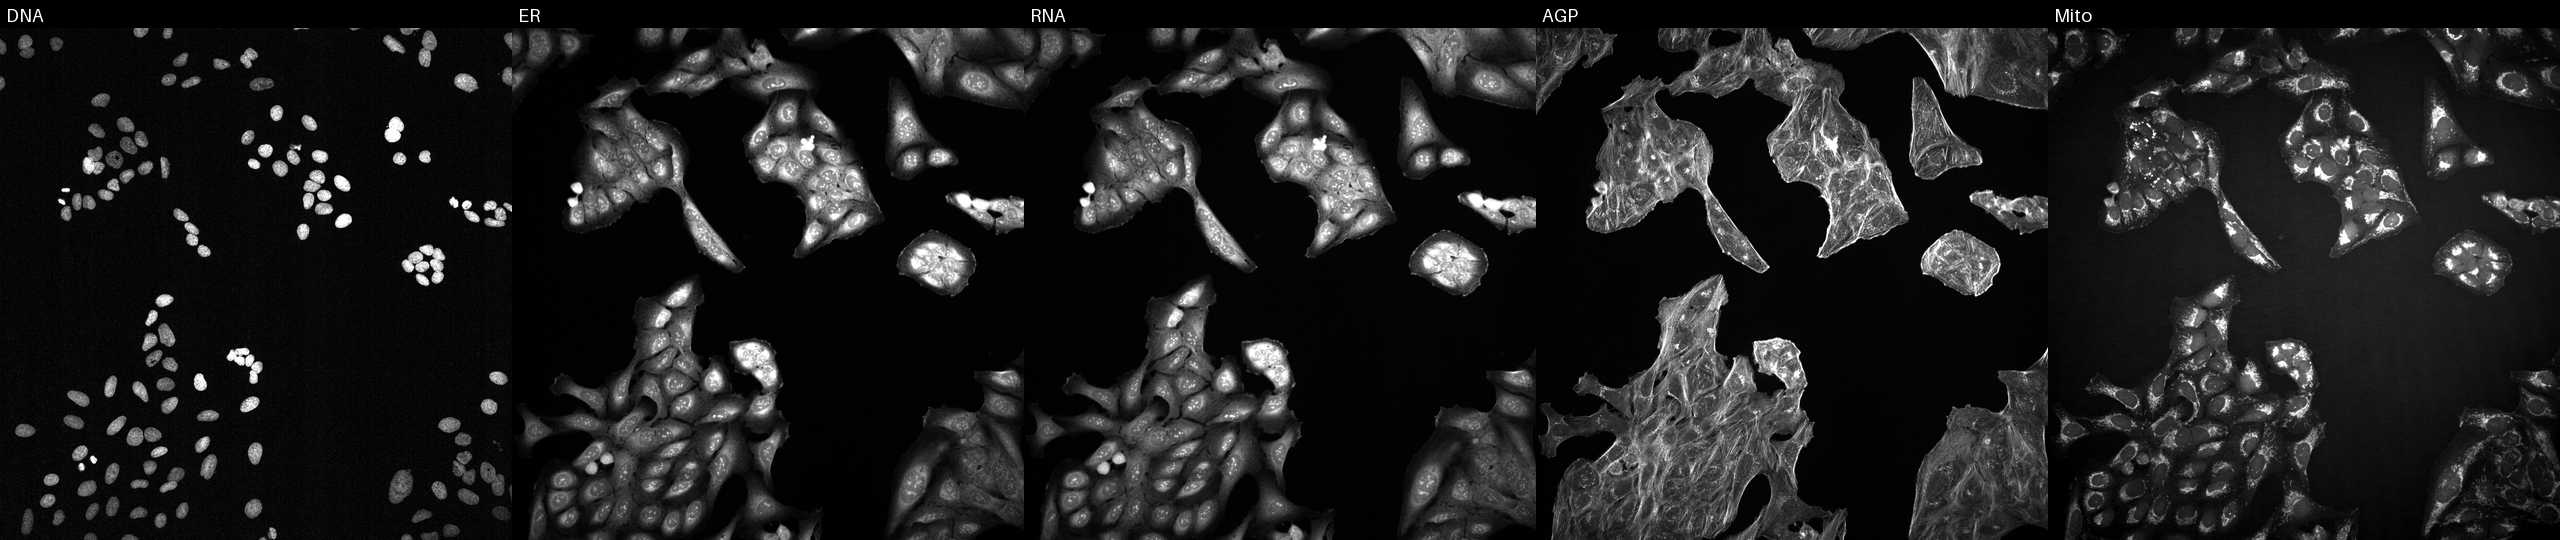
High-content fluorescence microscopy (Cell Painting). Cell line: U2OS. Perturbation: exposed to DMSO alone as a negative control (JUMP id JCP2022_033924). Panels show, left to right, DNA, ER, RNA, AGP, and Mito. Source 2, plate 1053599503, well E22.